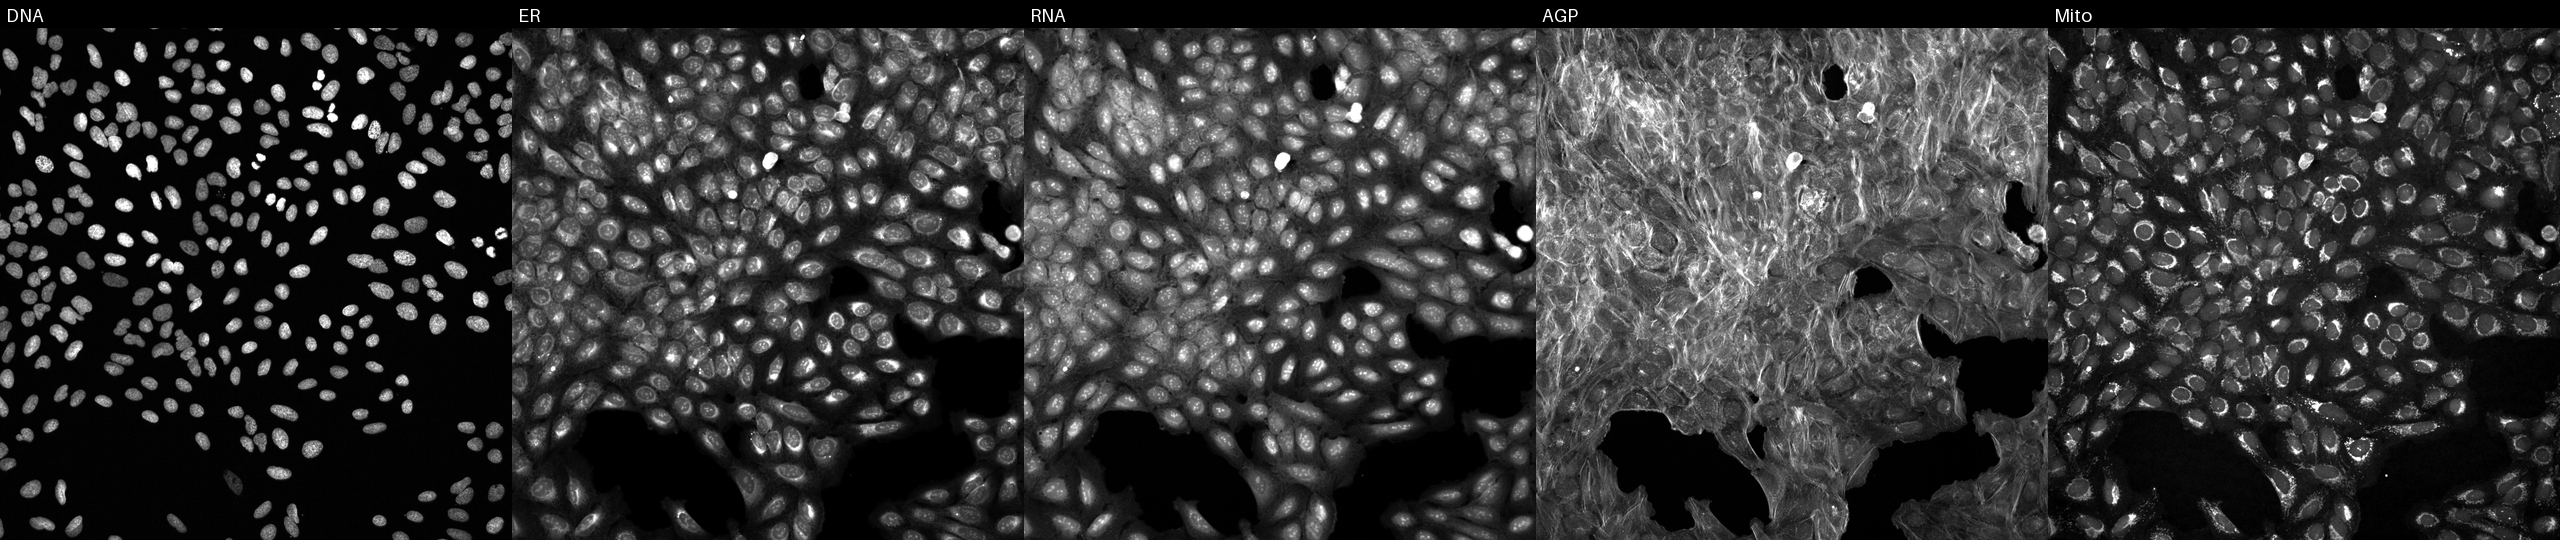
JUMP Cell Painting — COMPOUND plate. U2OS cells treated with DMSO vehicle only (negative control). Panels show, left to right, DNA (nuclei); ER (endoplasmic reticulum); RNA (nucleoli and cytoplasmic RNA); AGP (actin cytoskeleton, Golgi, and plasma membrane); Mito (mitochondria). Source 6, plate 110000293083, well D23.